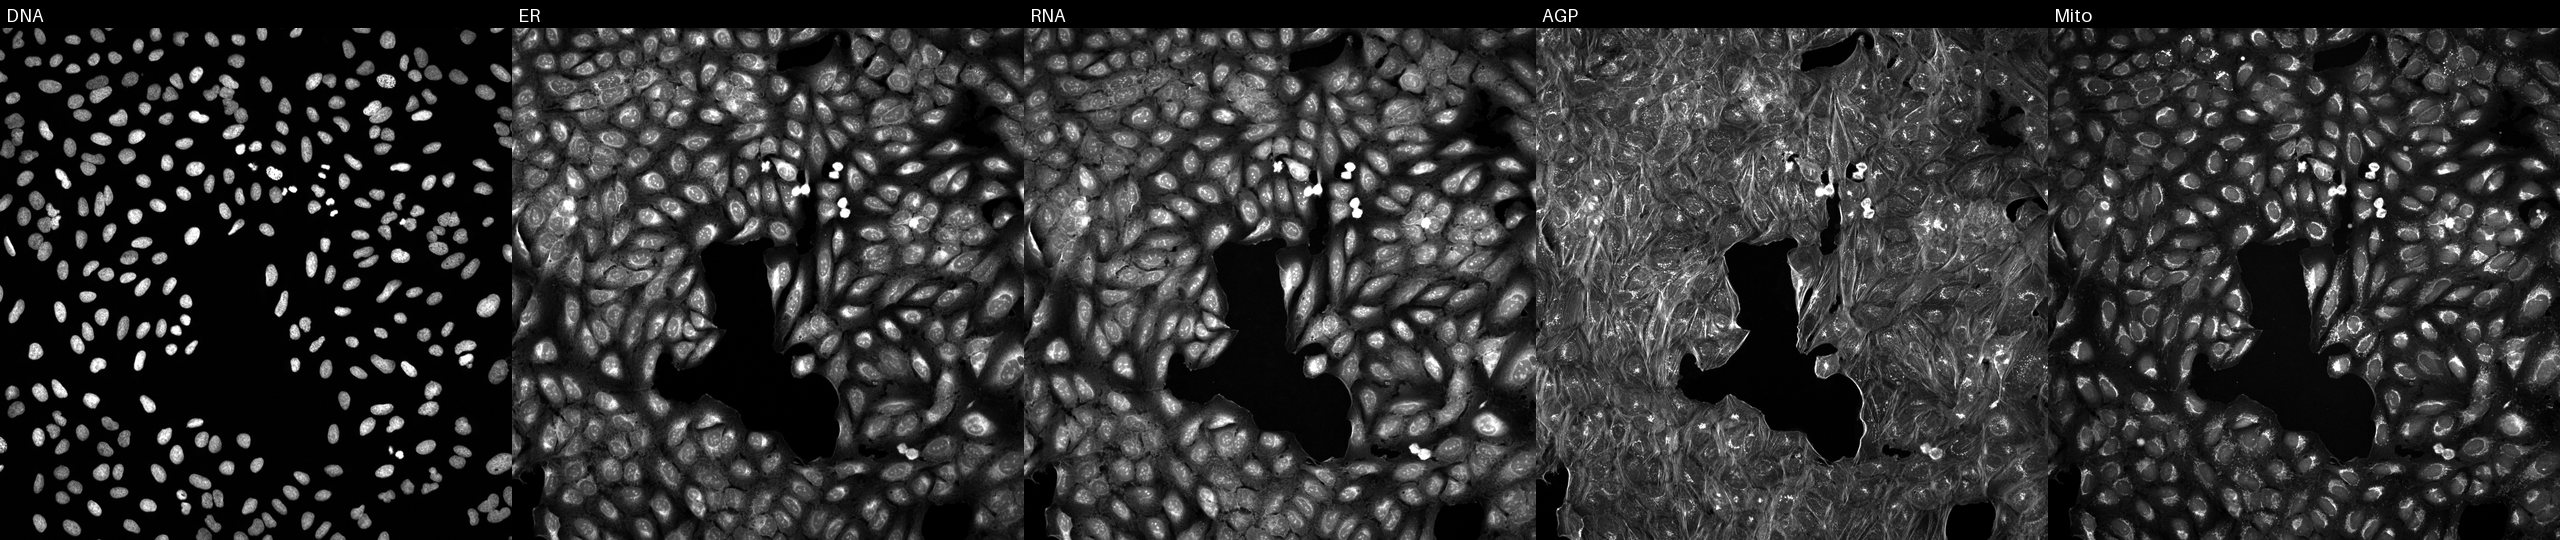
Five-channel Cell Painting image of U2OS cells treated with DMSO vehicle only (negative control). Channels (left→right): DNA (nuclei); ER (endoplasmic reticulum); RNA (nucleoli and cytoplasmic RNA); AGP (actin cytoskeleton, Golgi, and plasma membrane); Mito (mitochondria).